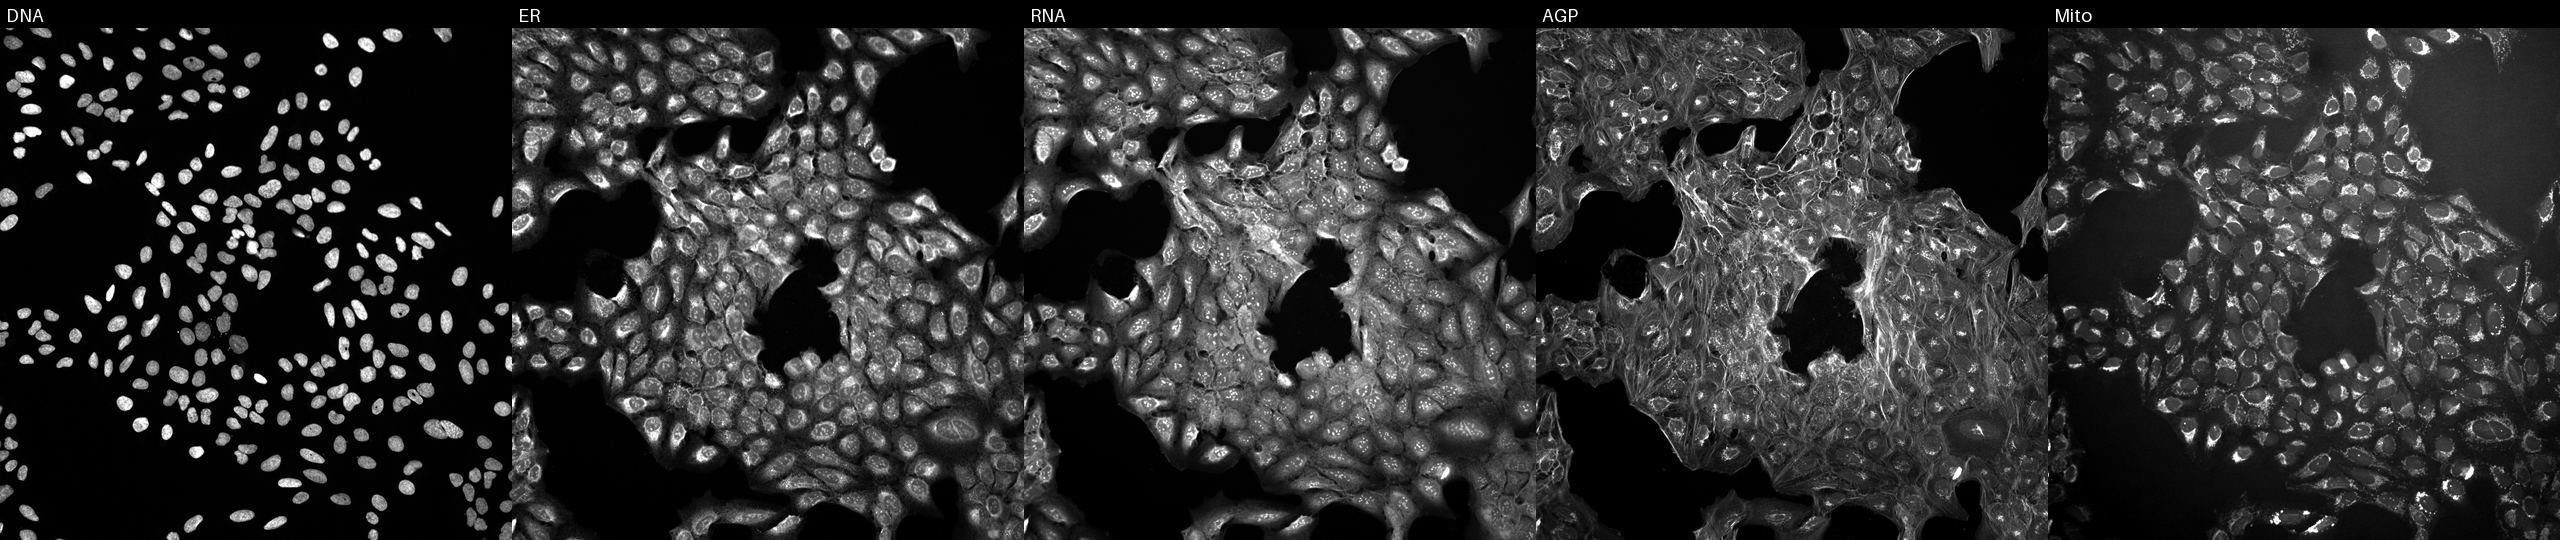
Five-channel Cell Painting image of U2OS cells untreated (empty-well control) (JUMP id JCP2022_999999). Panels show, left to right, Hoechst 33342, concanavalin A, SYTO 14, phalloidin and WGA, MitoTracker. Source 10, plate Dest210531-152324, well C07.